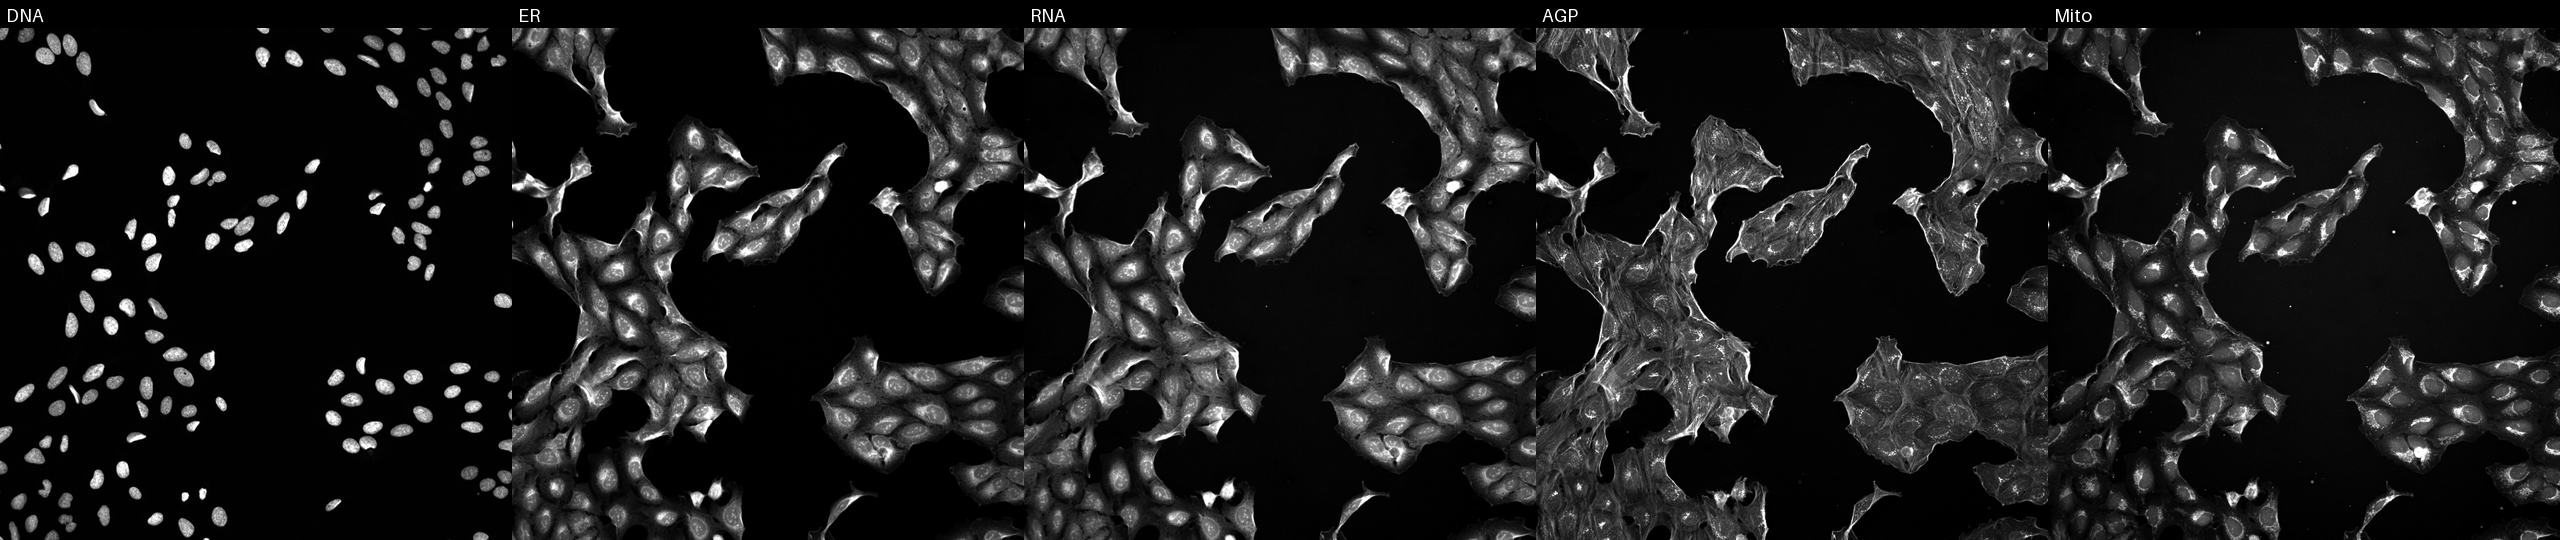
Panels show, left to right, DNA (nuclei); ER (endoplasmic reticulum); RNA (nucleoli and cytoplasmic RNA); AGP (actin cytoskeleton, Golgi, and plasma membrane); Mito (mitochondria). U2OS osteosarcoma cells exposed to a small-molecule compound (InChIKey CMSMOCZEIVJLDB-UHFFFAOYSA-N) (JUMP id JCP2022_012146). Cell Painting assay, JUMP-CP dataset.